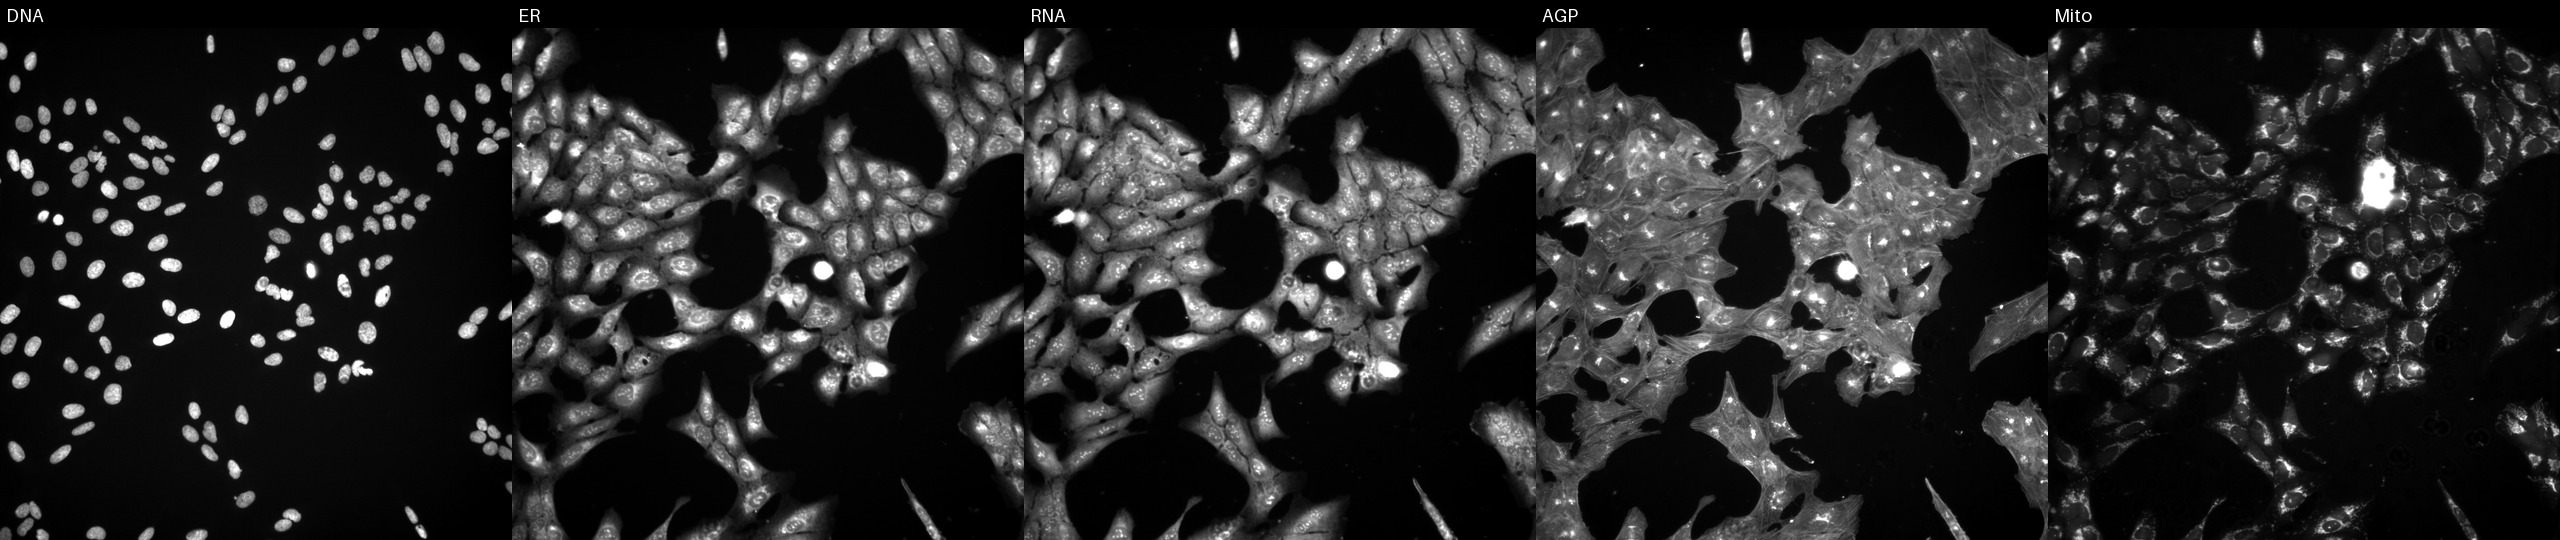
U2OS cells, Cell Painting assay, exposed to a small-molecule compound. The five panels, left to right, show DNA, ER, RNA, AGP, and Mito. Each panel is percentile-stretched 16-bit fluorescence.